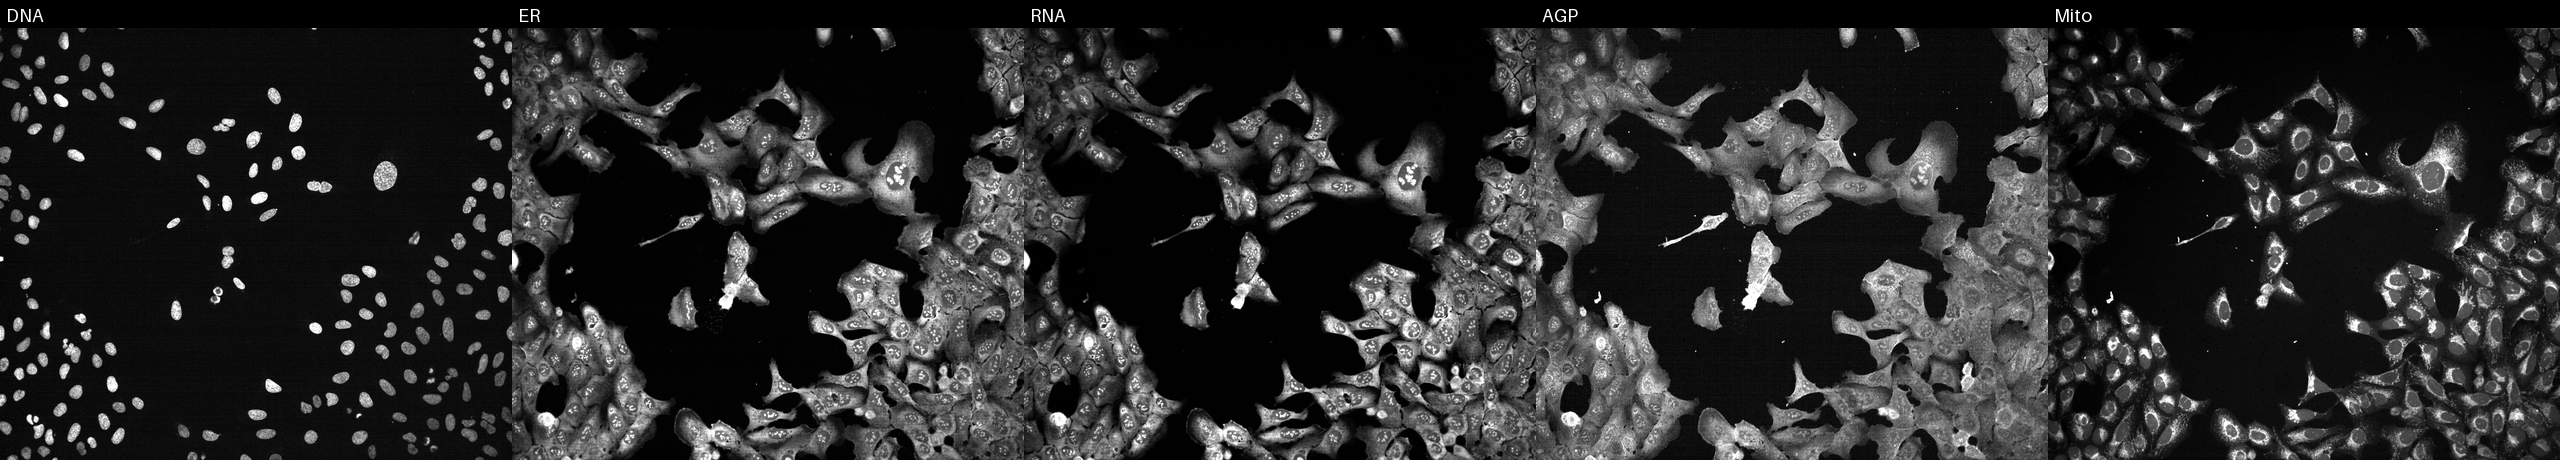
U2OS cells, Cell Painting assay, following CRISPR knockout of LILRB5 (JUMP id JCP2022_803842). The five panels, left to right, show DNA (nuclei); ER (endoplasmic reticulum); RNA (nucleoli and cytoplasmic RNA); AGP (actin cytoskeleton, Golgi, and plasma membrane); Mito (mitochondria). Each panel is percentile-stretched 16-bit fluorescence. Source 13, plate CP-CC9-R3-02, well O17.